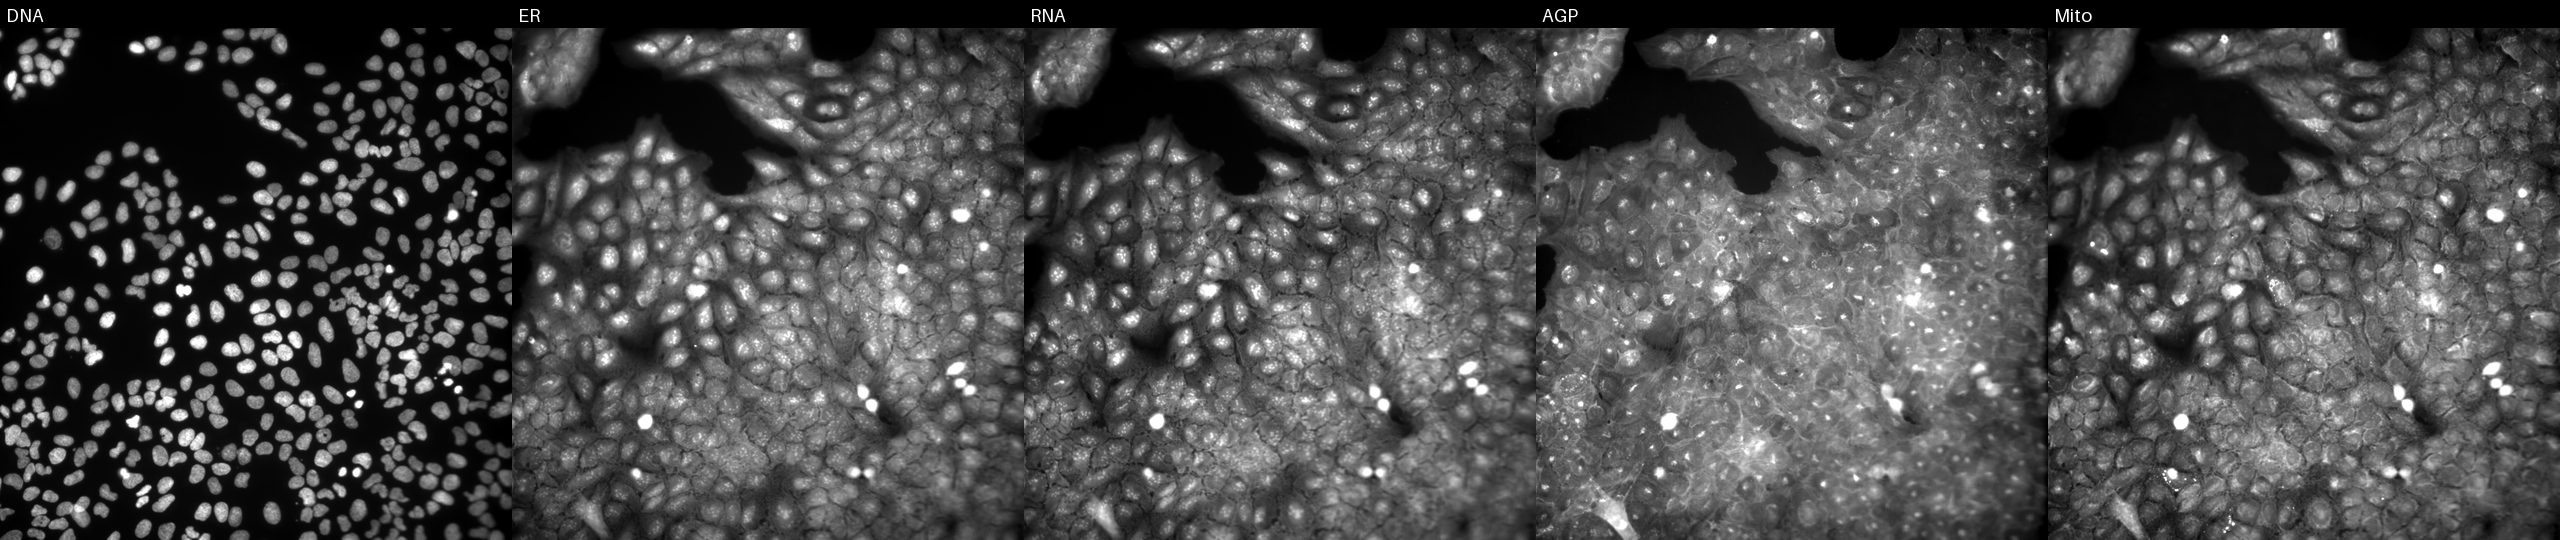
JUMP Cell Painting — COMPOUND plate. U2OS cells exposed to a small-molecule compound. Channels (left→right): DNA (nuclei); ER (endoplasmic reticulum); RNA (nucleoli and cytoplasmic RNA); AGP (actin cytoskeleton, Golgi, and plasma membrane); Mito (mitochondria).